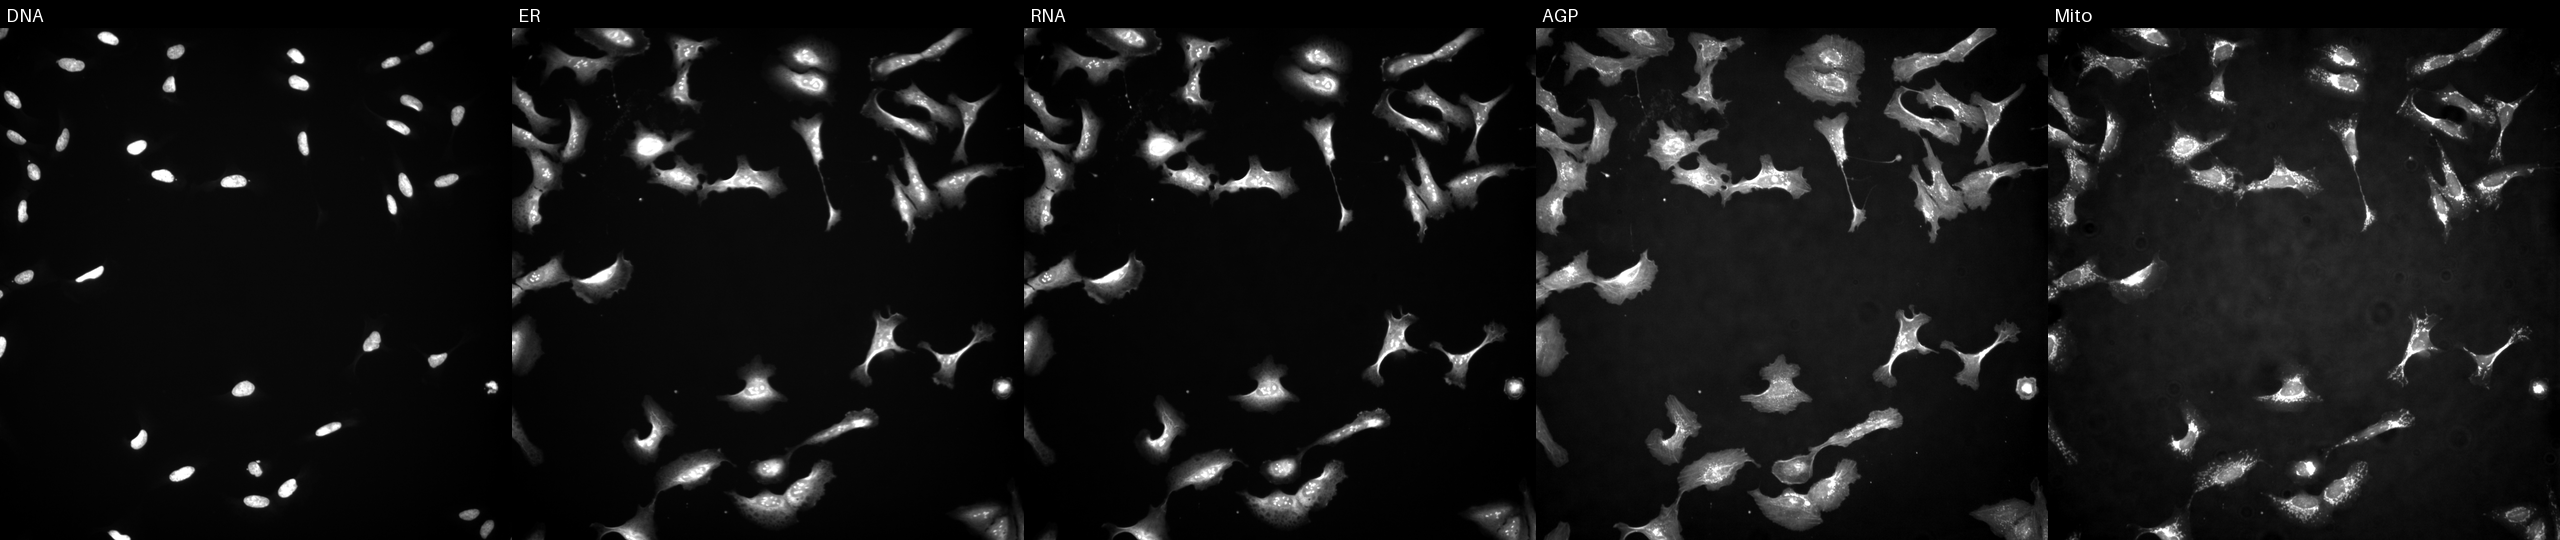
High-content fluorescence microscopy (Cell Painting). Cell line: U2OS. Perturbation: overexpressing ZNF114 via ORF transduction (JUMP id JCP2022_904793). Channels (left→right): Hoechst 33342, concanavalin A, SYTO 14, phalloidin and WGA, MitoTracker. Source 4, plate BR00117035, well J11.